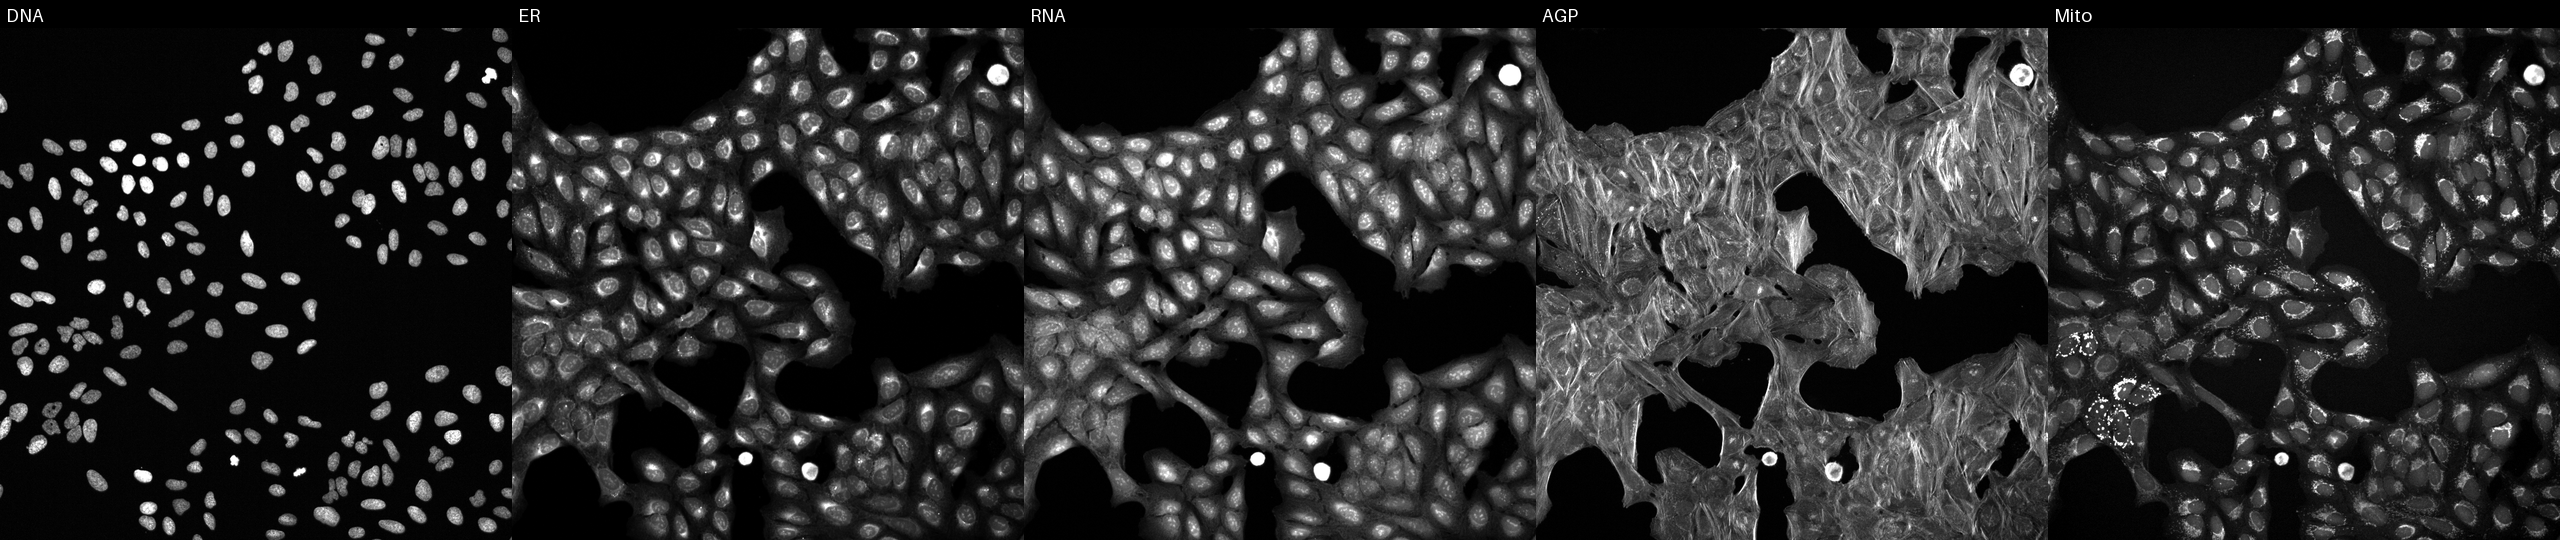
JUMP Cell Painting — TARGET2 plate. U2OS cells exposed to DMSO alone as a negative control (JUMP id JCP2022_033924). The five panels, left to right, show DNA, ER, RNA, AGP, and Mito.